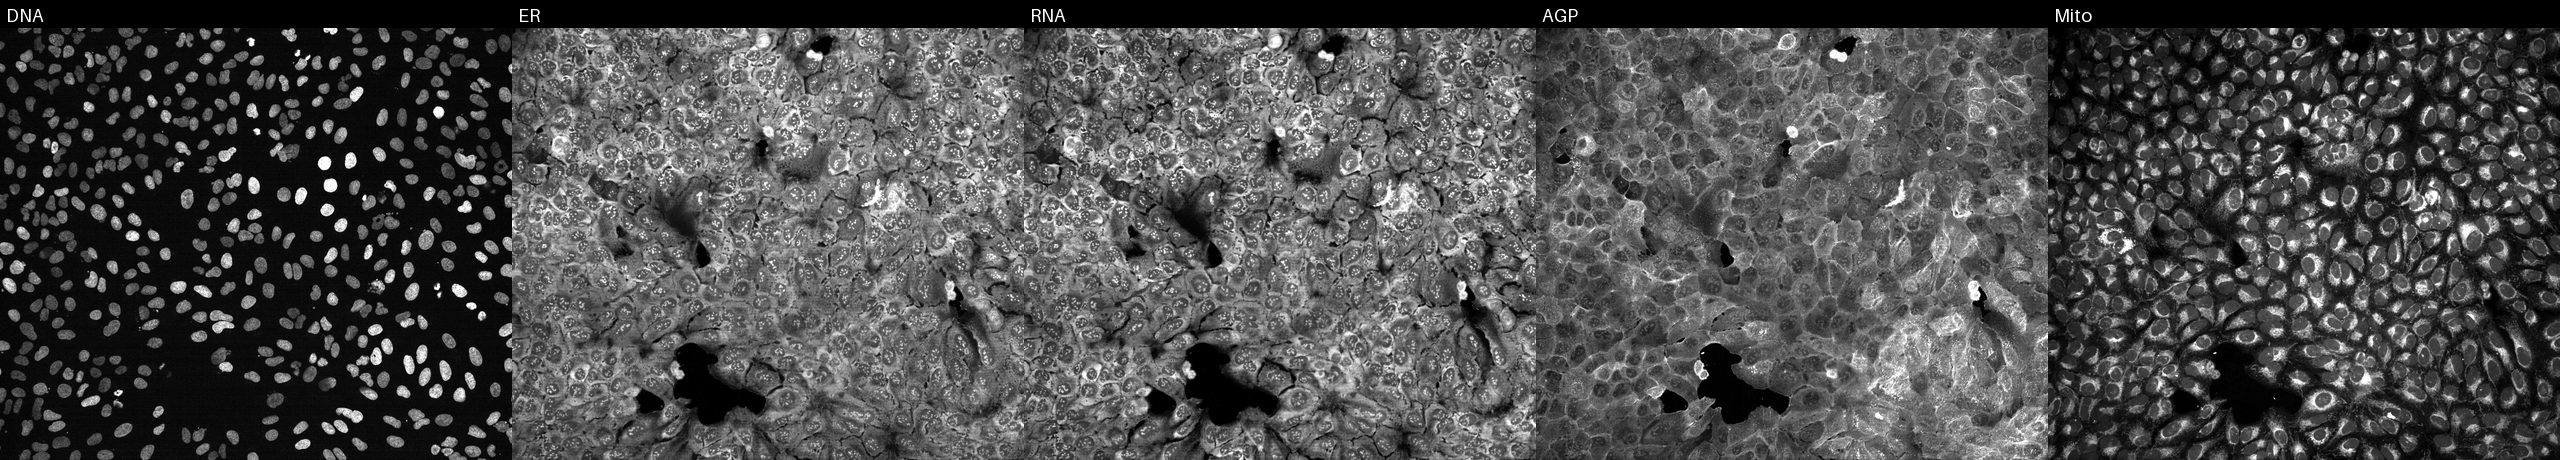
U2OS cells, Cell Painting assay, with ATP6V1C1 knocked out by CRISPR (JUMP id JCP2022_800736). Panels show, left to right, DNA, ER, RNA, AGP, and Mito. Each panel is percentile-stretched 16-bit fluorescence.